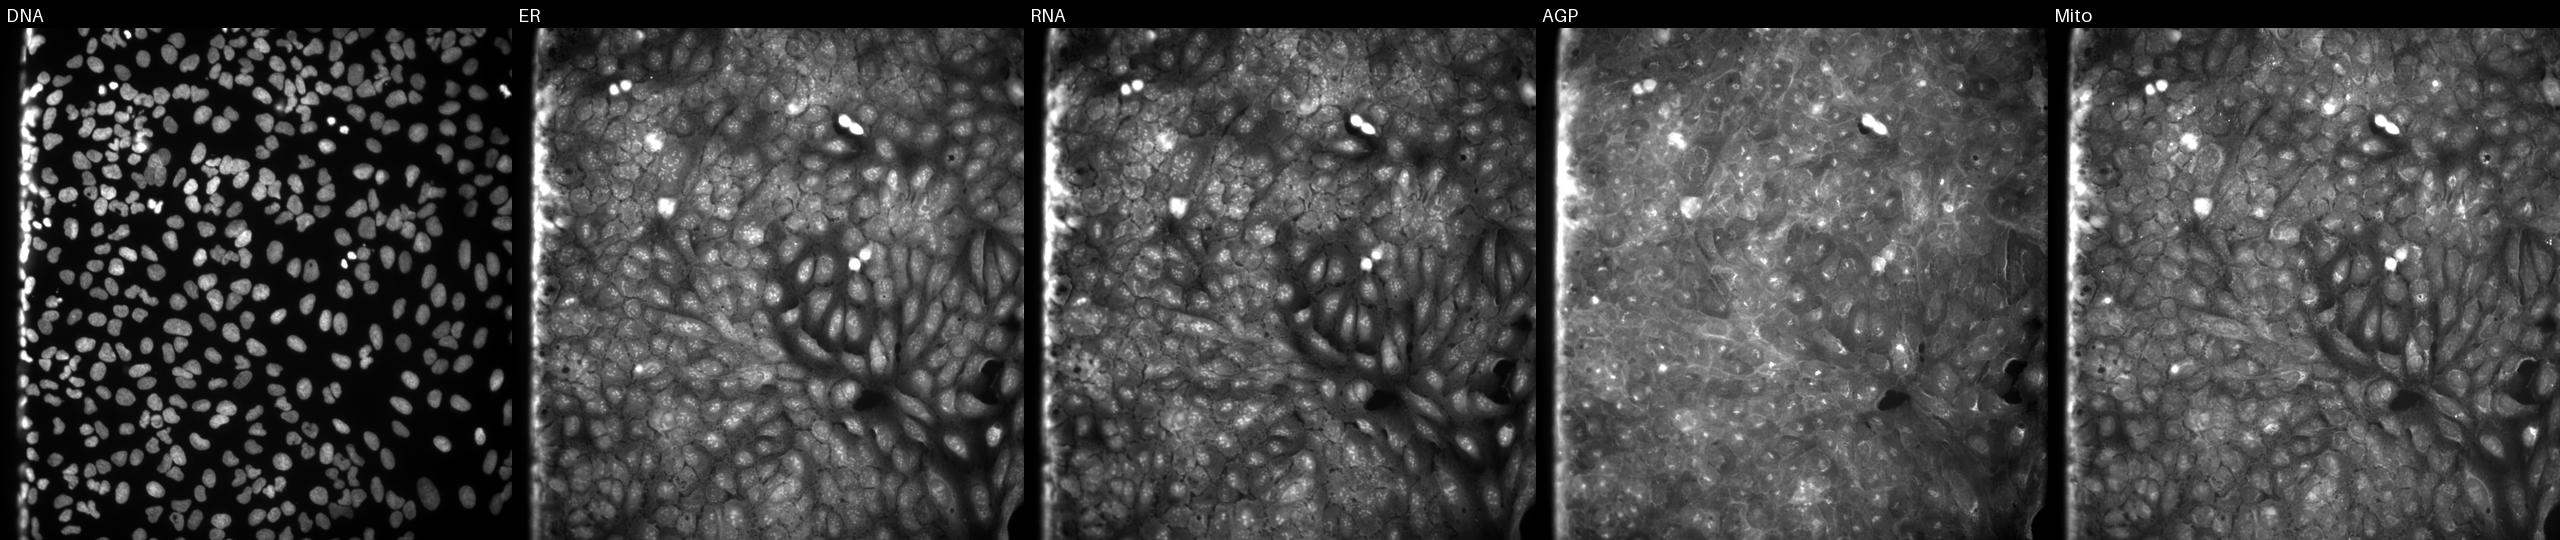
Five-channel Cell Painting image of U2OS cells perturbed with a small-molecule compound (InChIKey STKRHDHWGOTREV-UHFFFAOYSA-N). Channels (left→right): Hoechst 33342, concanavalin A, SYTO 14, phalloidin and WGA, MitoTracker.